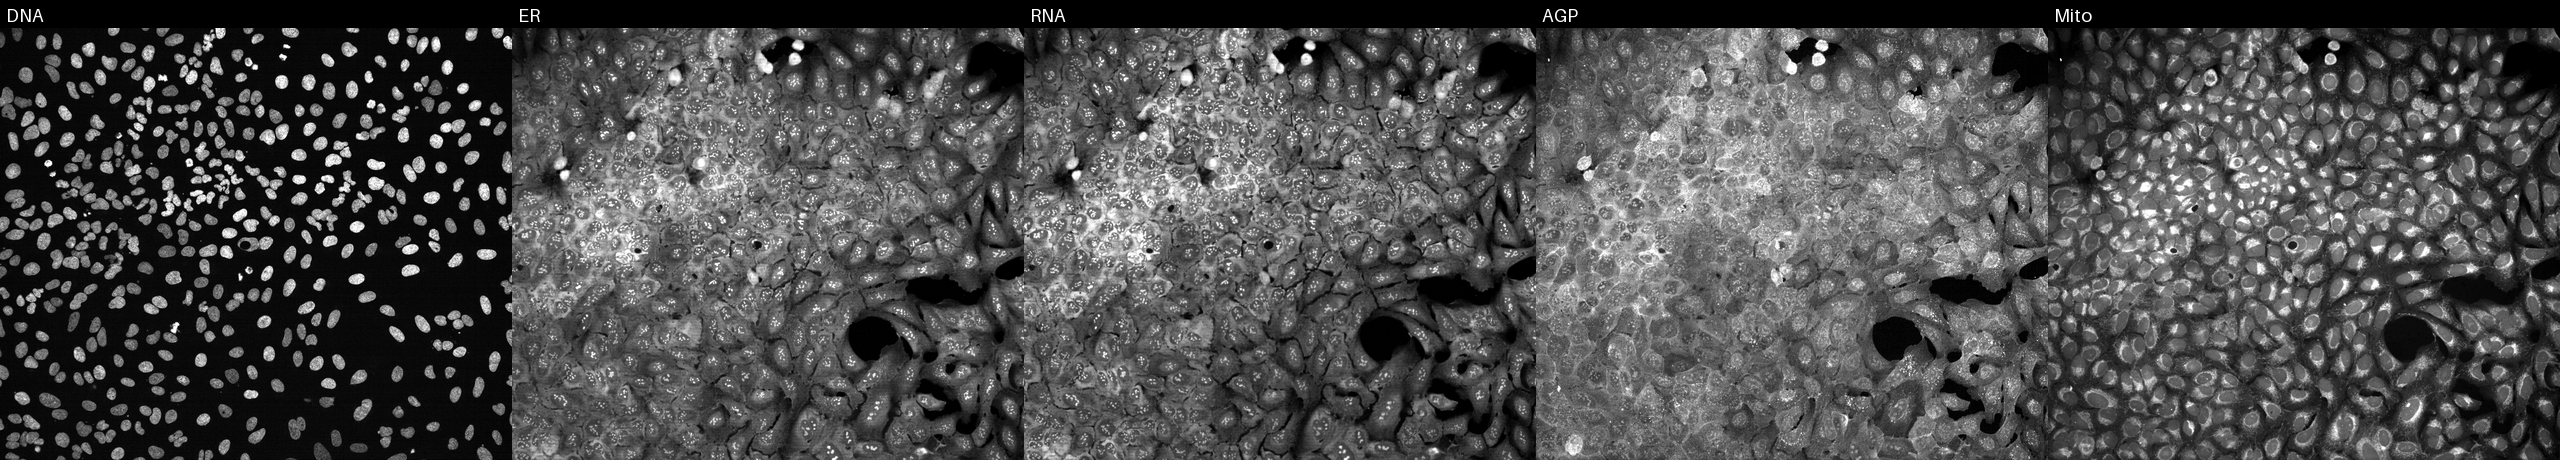
Channels (left→right): DNA, ER, RNA, AGP, and Mito. U2OS osteosarcoma cells with B3GNT5 knocked out by CRISPR (JUMP id JCP2022_800783). Cell Painting assay, JUMP-CP dataset.